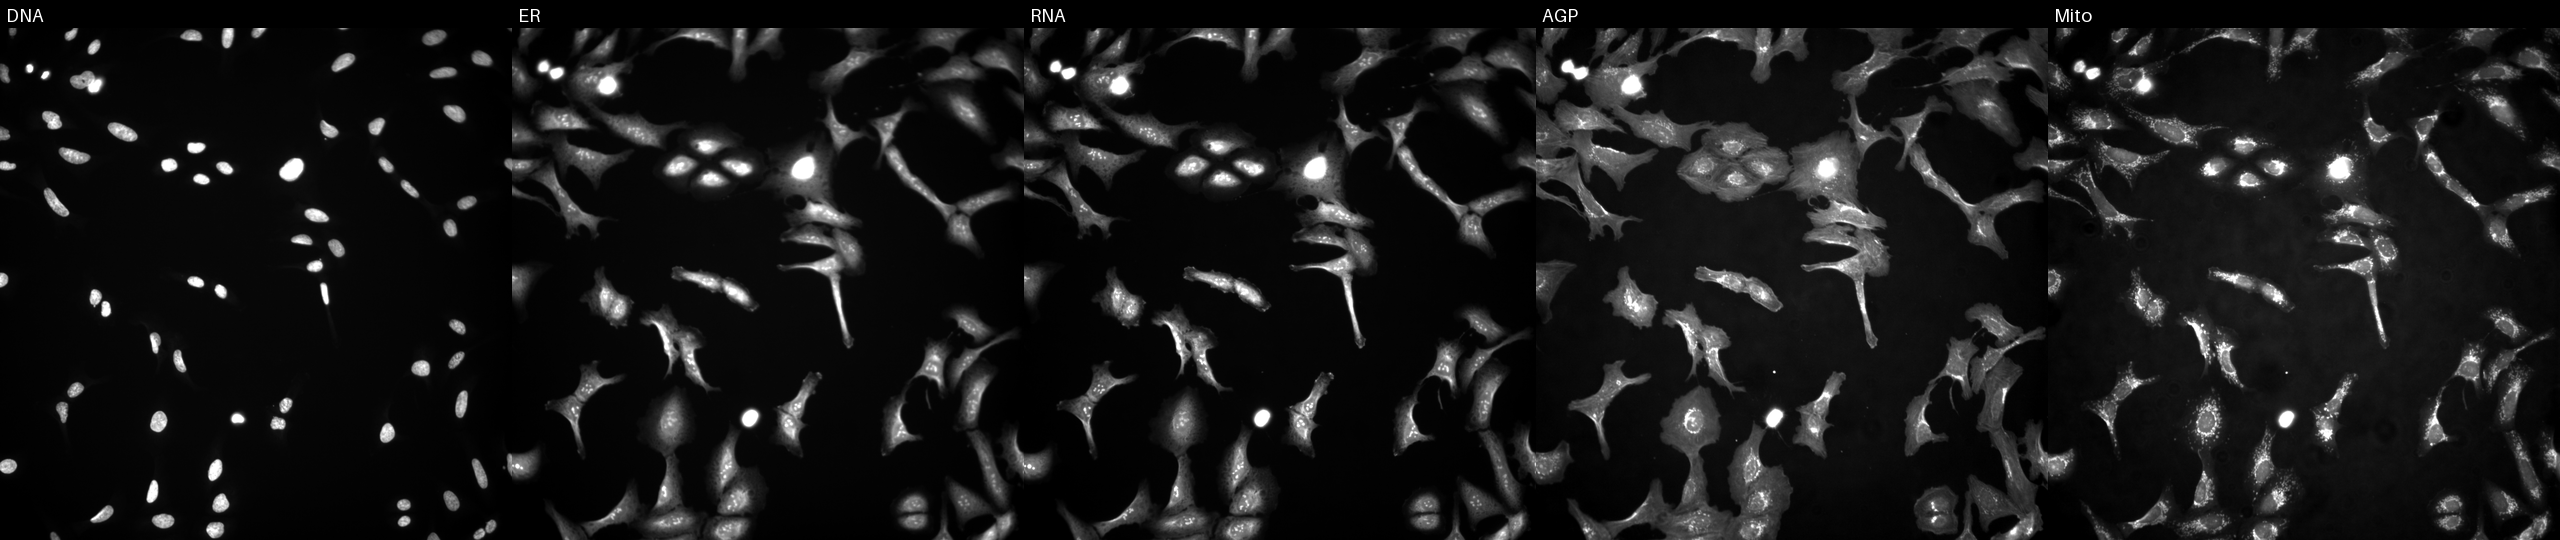
JUMP Cell Painting — ORF plate. U2OS cells transduced with an ORF construct for HMGN4. Panels show, left to right, Hoechst 33342, concanavalin A, SYTO 14, phalloidin and WGA, MitoTracker.